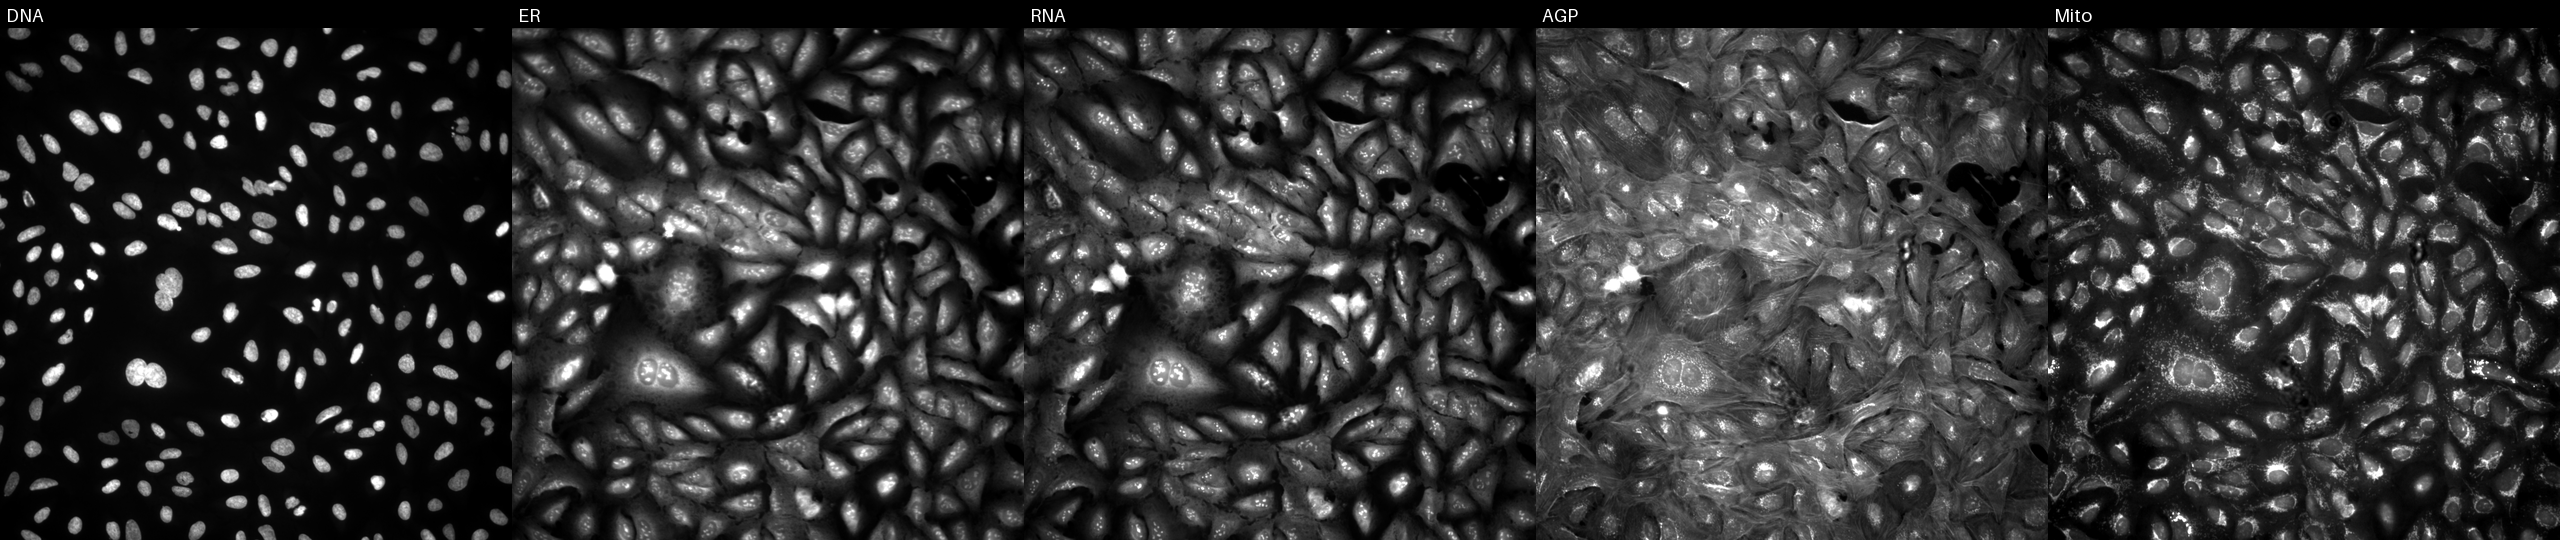
This image strip shows the five Cell Painting channels for a single field of U2OS cells expressing BFP (ORF negative control) (JUMP id JCP2022_915128). The five panels, left to right, show Hoechst 33342, concanavalin A, SYTO 14, phalloidin and WGA, MitoTracker. Source 4, plate BR00124784, well P01.